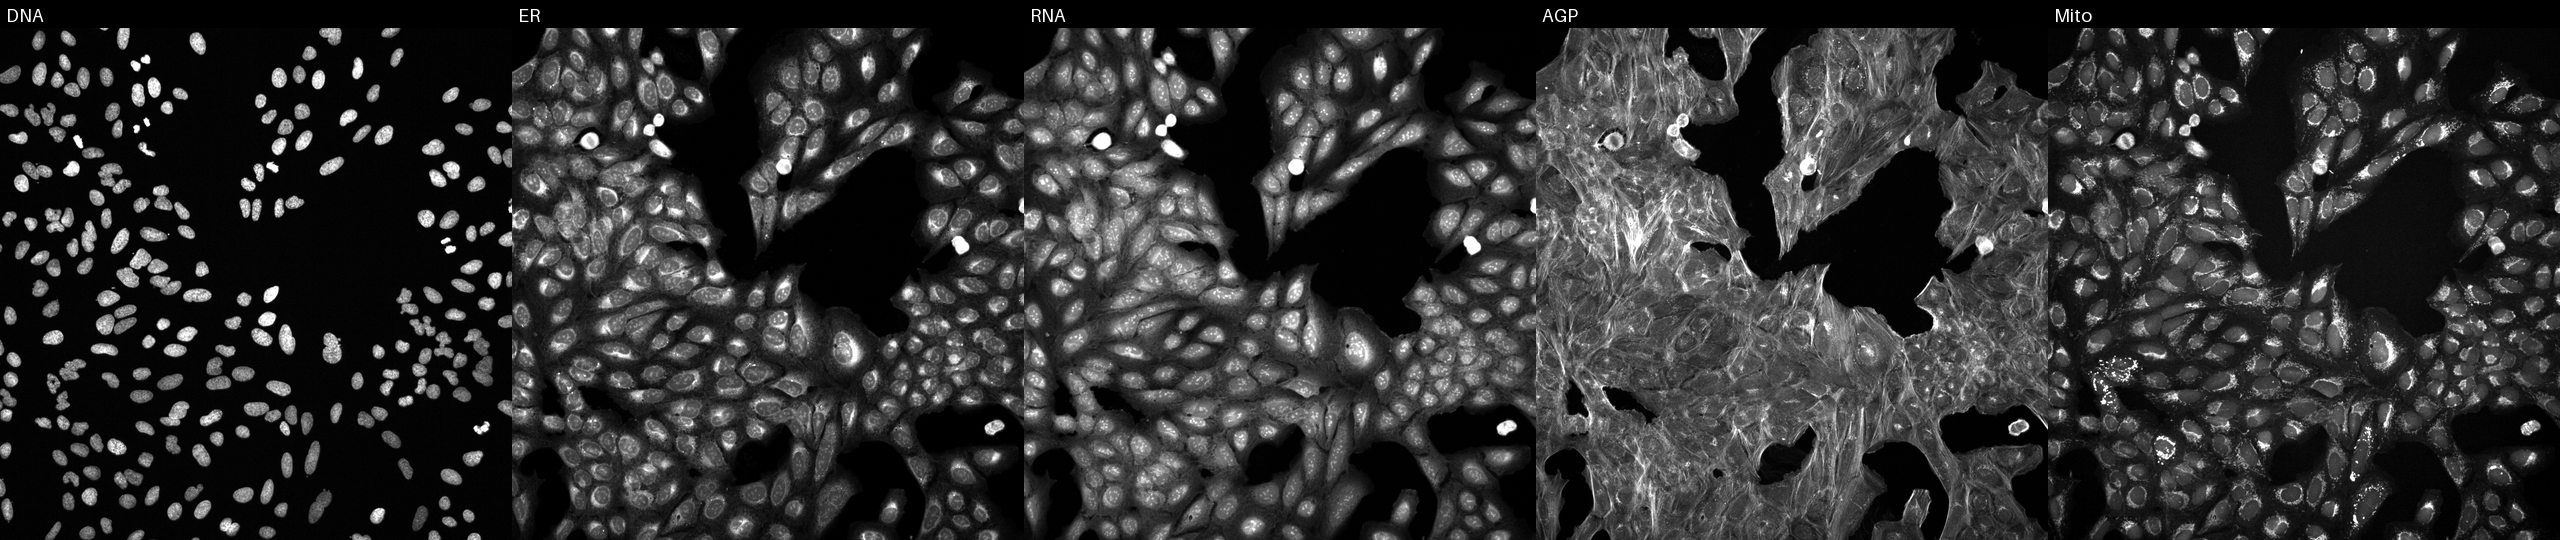
High-content fluorescence microscopy (Cell Painting). Cell line: U2OS. Perturbation: perturbed with a small-molecule compound (InChIKey VHOQQNCENSNTMO-UHFFFAOYSA-N). The five panels, left to right, show DNA (nuclei); ER (endoplasmic reticulum); RNA (nucleoli and cytoplasmic RNA); AGP (actin cytoskeleton, Golgi, and plasma membrane); Mito (mitochondria).